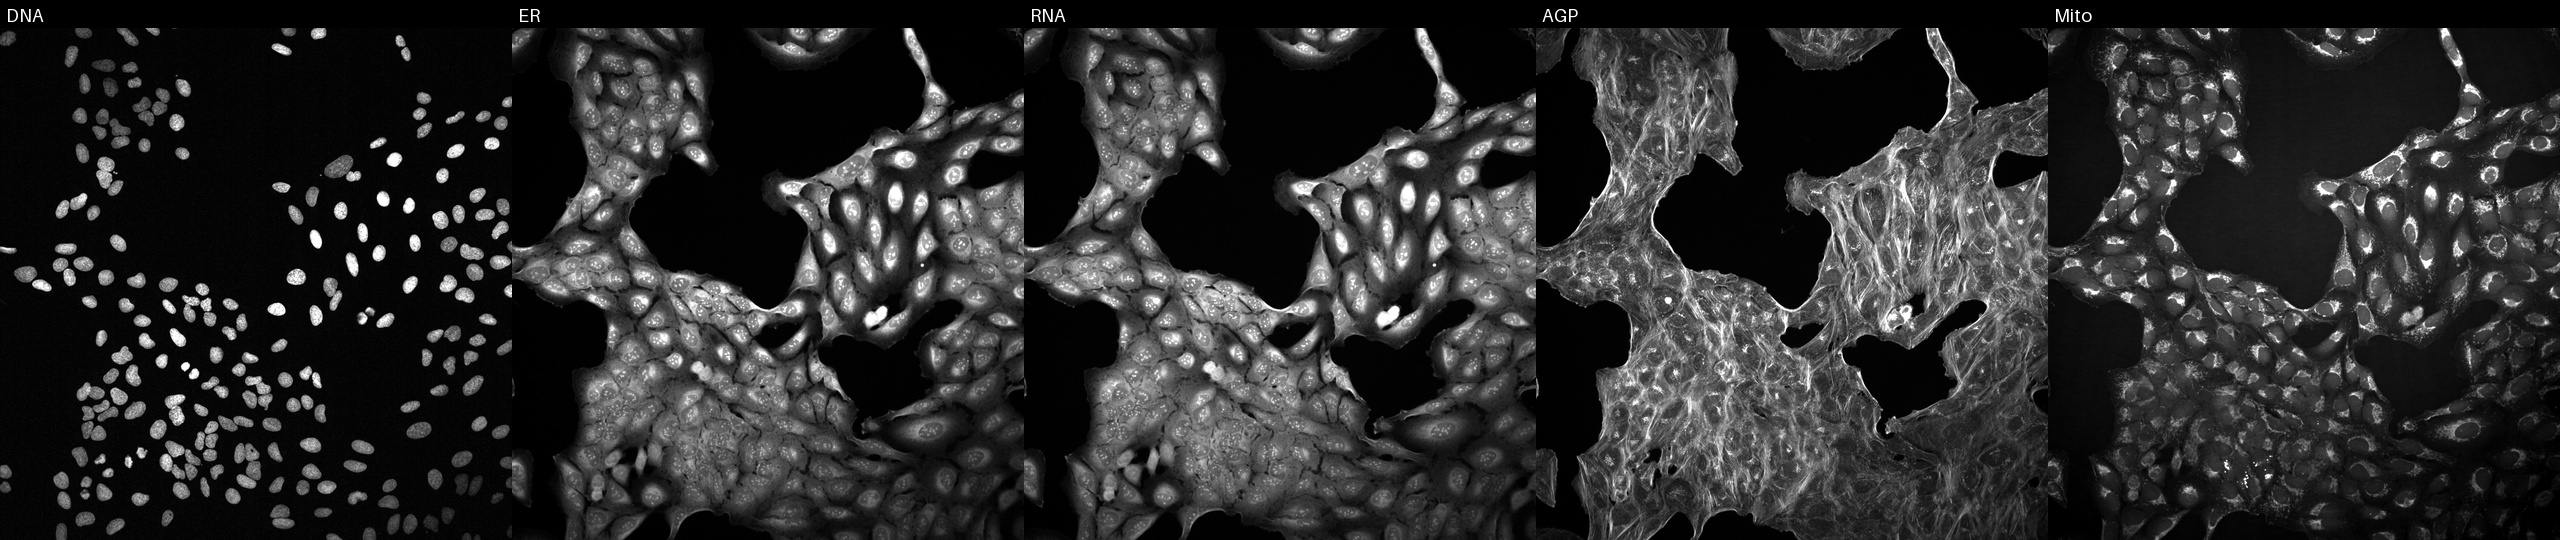
This image strip shows the five Cell Painting channels for a single field of U2OS cells perturbed with a small-molecule compound (InChIKey OILLWFFKVLHBSS-UHFFFAOYSA-N) (JUMP id JCP2022_064008). The five panels, left to right, show DNA, ER, RNA, AGP, and Mito. Source 2, plate 1053601763, well M17.